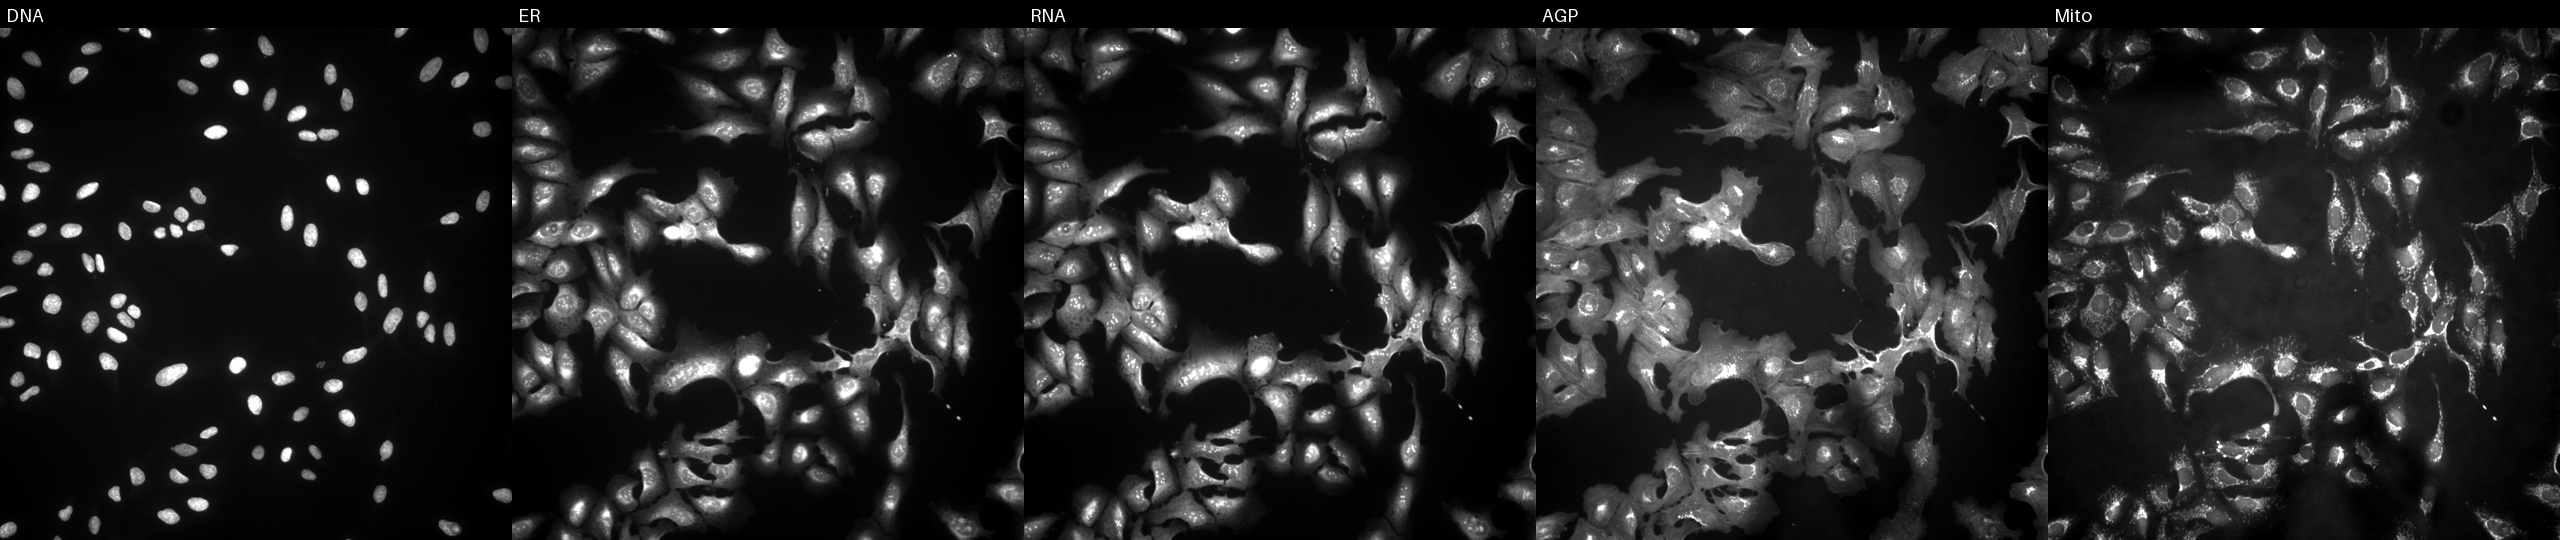
This image strip shows the five Cell Painting channels for a single field of U2OS cells transduced with an ORF construct for MFSD6L (JUMP id JCP2022_909078). From left to right: DNA (nuclei); ER (endoplasmic reticulum); RNA (nucleoli and cytoplasmic RNA); AGP (actin cytoskeleton, Golgi, and plasma membrane); Mito (mitochondria). Source 4, plate BR00123506, well N13.